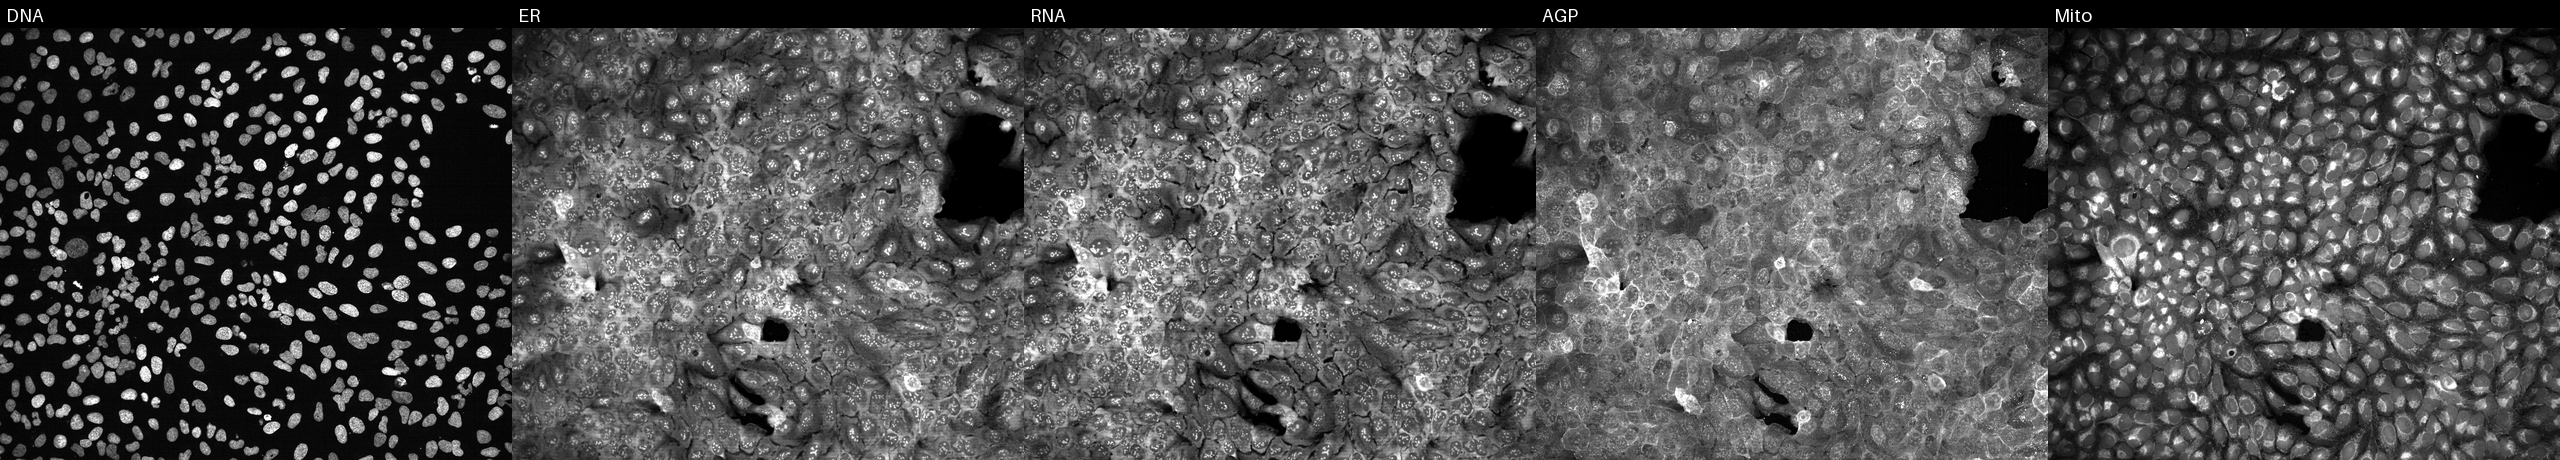
Five-channel Cell Painting image of U2OS cells following CRISPR knockout of SLC26A2. Channels (left→right): DNA (nuclei); ER (endoplasmic reticulum); RNA (nucleoli and cytoplasmic RNA); AGP (actin cytoskeleton, Golgi, and plasma membrane); Mito (mitochondria).